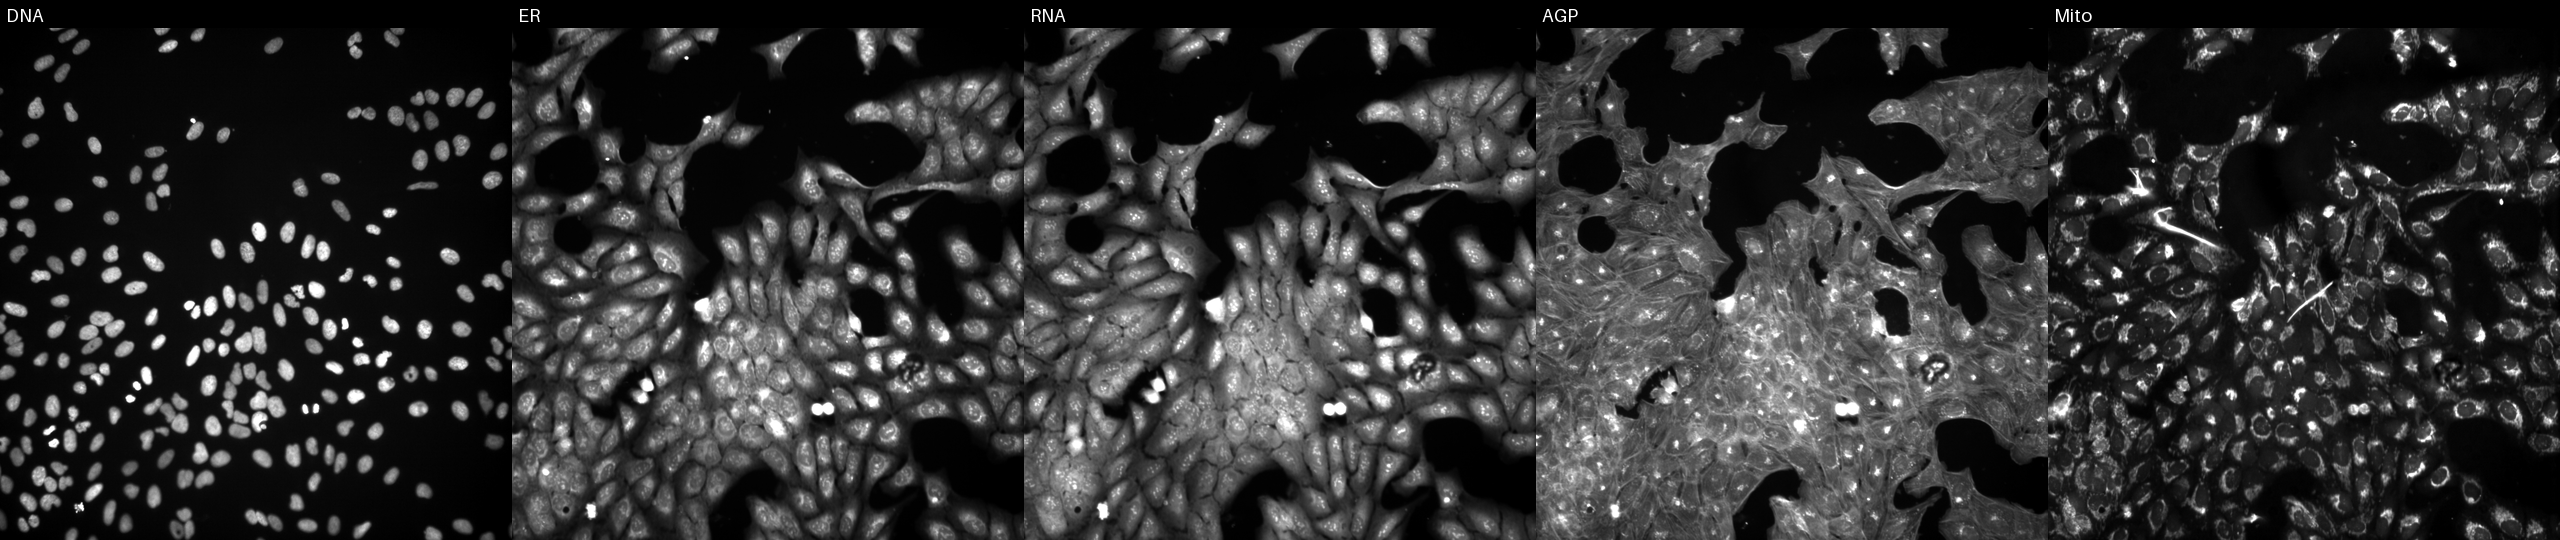
Panels show, left to right, DNA, ER, RNA, AGP, and Mito. U2OS osteosarcoma cells treated with a small-molecule compound (InChIKey TXUZVZSFRXZGTL-UHFFFAOYSA-N). Cell Painting assay, JUMP-CP dataset.